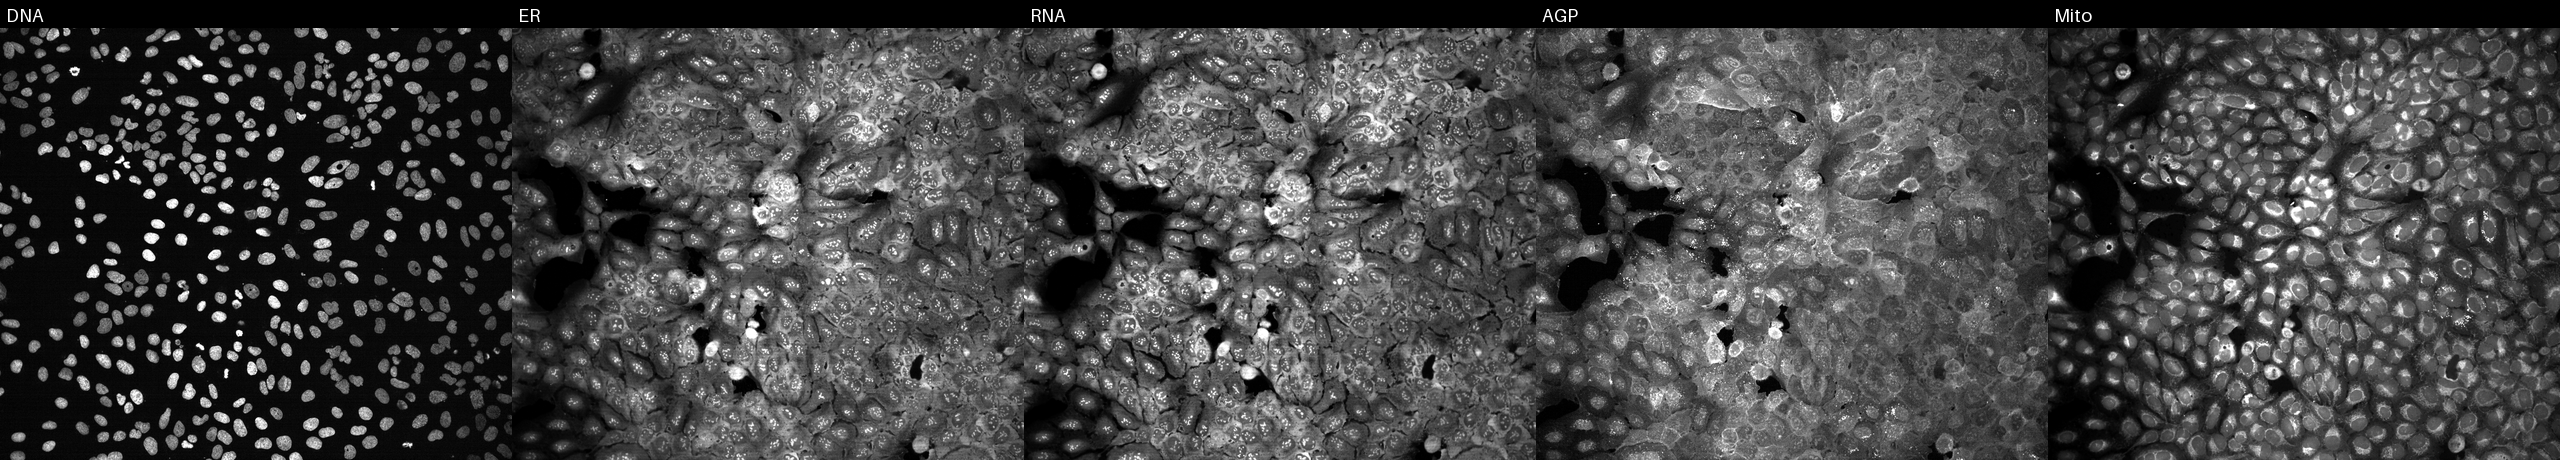
U2OS cells, Cell Painting assay, with OLR1 knocked out by CRISPR (JUMP id JCP2022_804790). The five panels, left to right, show DNA (nuclei); ER (endoplasmic reticulum); RNA (nucleoli and cytoplasmic RNA); AGP (actin cytoskeleton, Golgi, and plasma membrane); Mito (mitochondria). Each panel is percentile-stretched 16-bit fluorescence. Source 13, plate CP-CC9-R5-01, well K17.